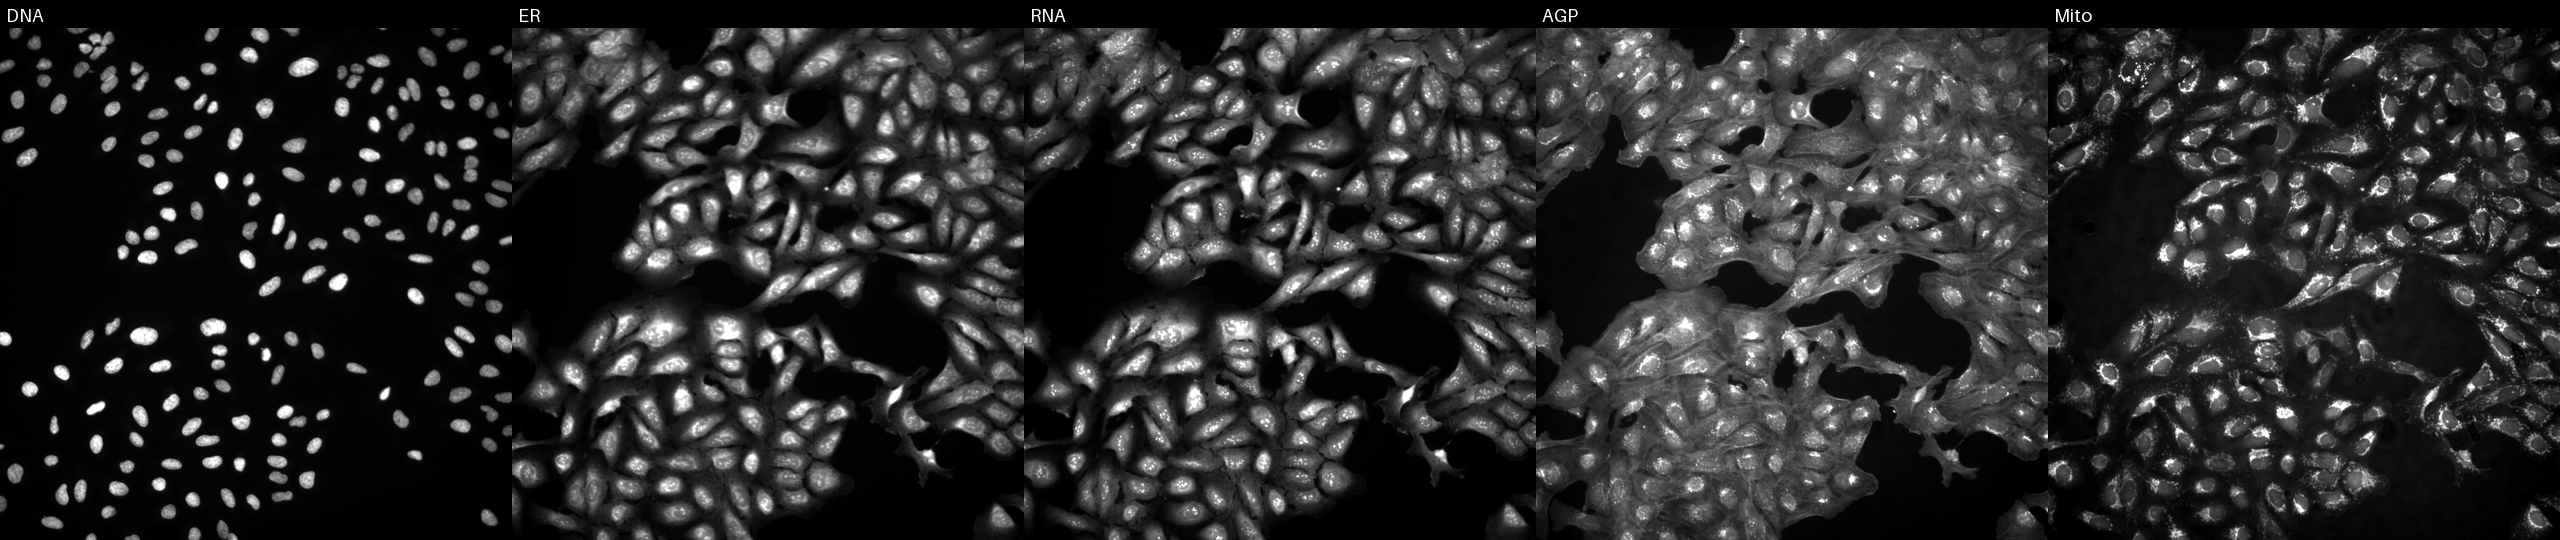
High-content fluorescence microscopy (Cell Painting). Cell line: U2OS. Perturbation: untreated (empty-well control) (JUMP id JCP2022_999999). Channels (left→right): DNA, ER, RNA, AGP, and Mito.